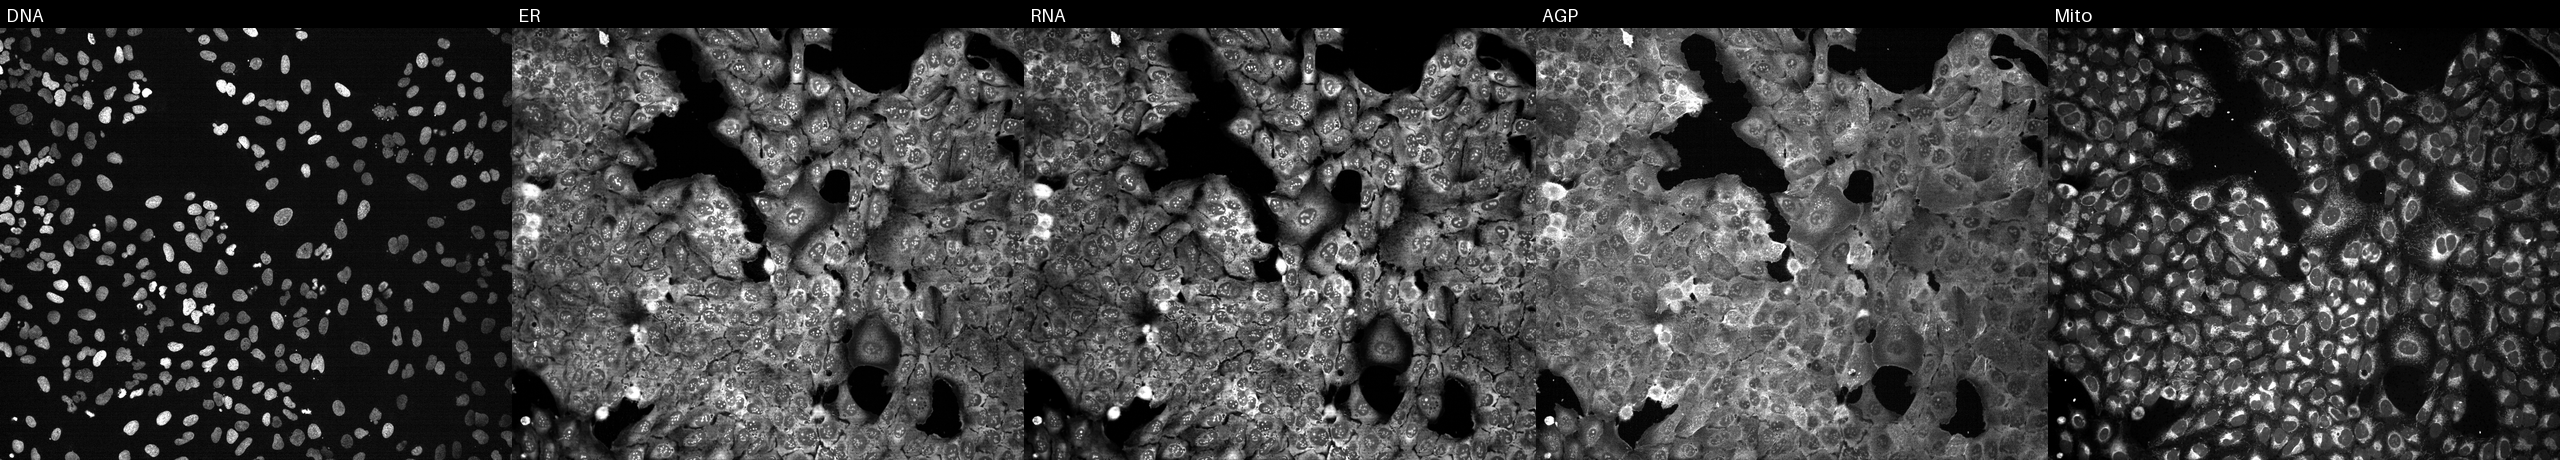
High-content fluorescence microscopy (Cell Painting). Cell line: U2OS. Perturbation: with FCRL2 knocked out by CRISPR (JUMP id JCP2022_802353). Panels show, left to right, DNA (nuclei); ER (endoplasmic reticulum); RNA (nucleoli and cytoplasmic RNA); AGP (actin cytoskeleton, Golgi, and plasma membrane); Mito (mitochondria).